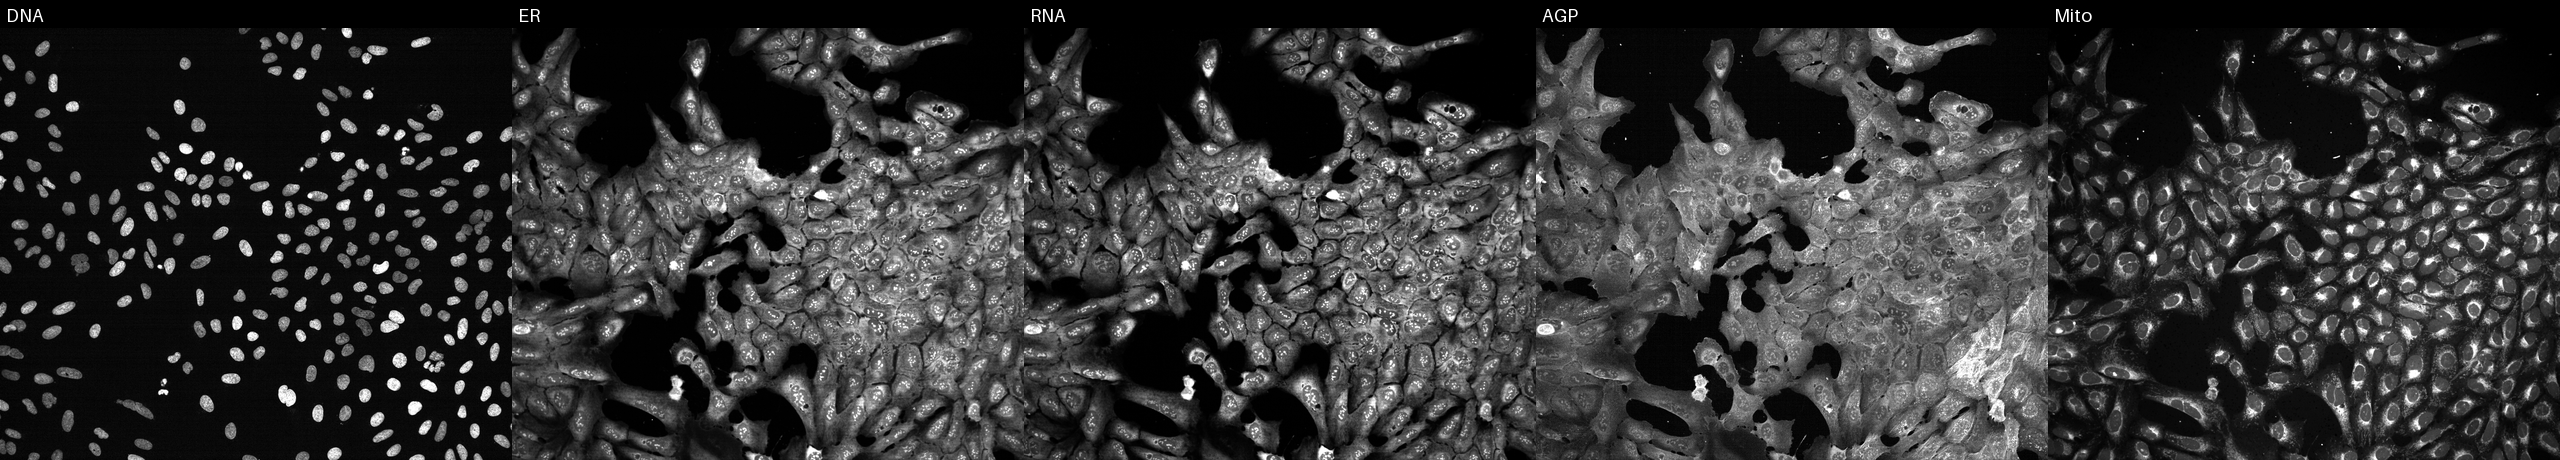
U2OS cells, Cell Painting assay, with SCD knocked out by CRISPR. Panels show, left to right, DNA (nuclei); ER (endoplasmic reticulum); RNA (nucleoli and cytoplasmic RNA); AGP (actin cytoskeleton, Golgi, and plasma membrane); Mito (mitochondria). Each panel is percentile-stretched 16-bit fluorescence.